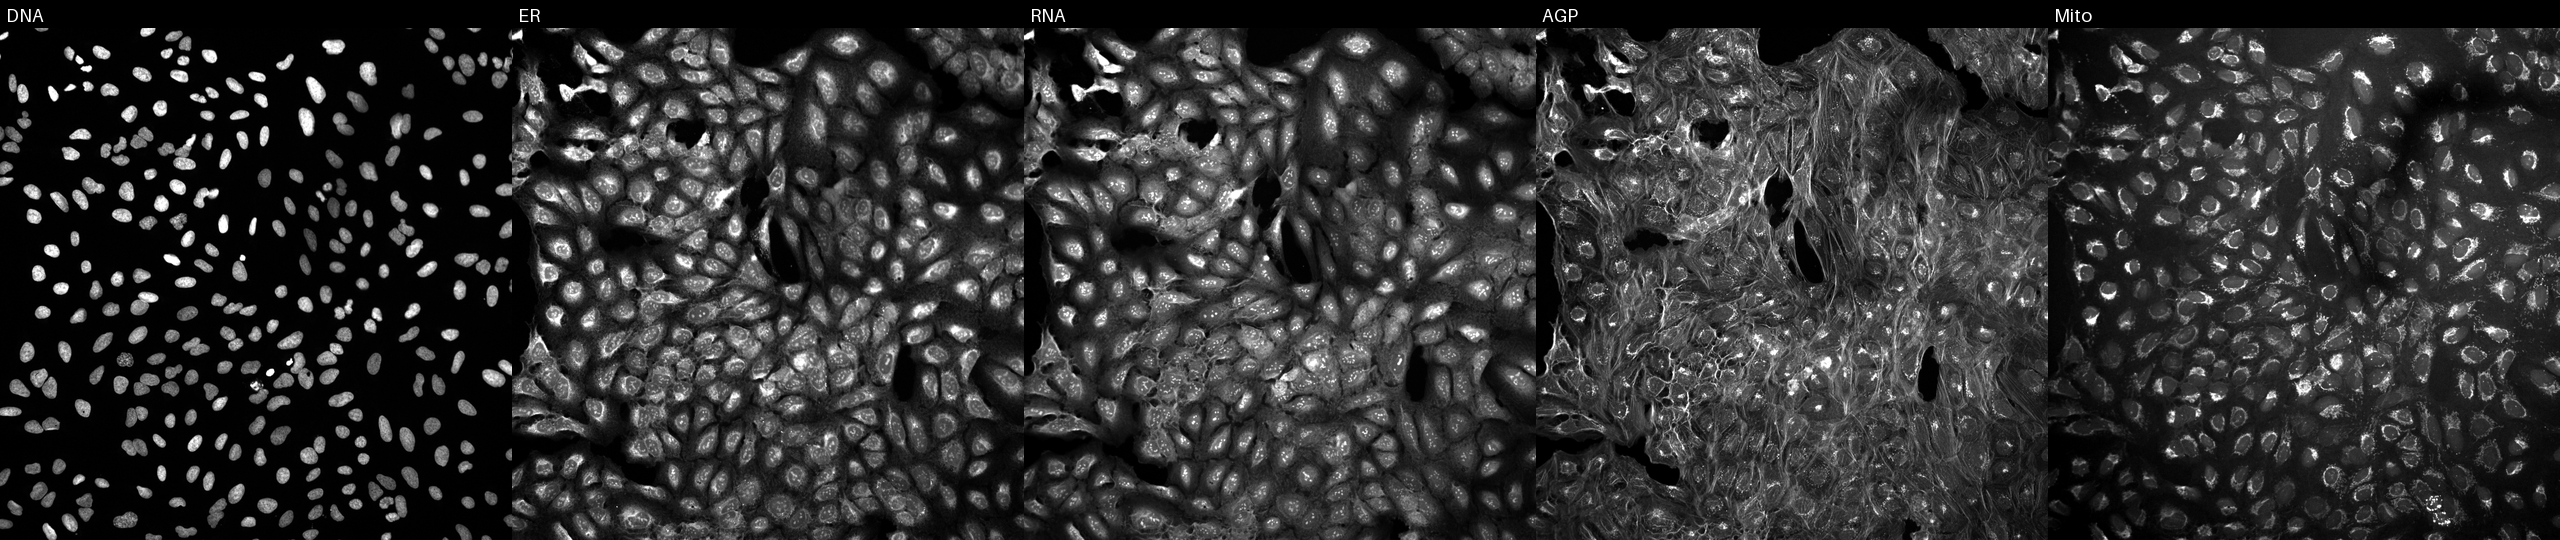
Panels show, left to right, DNA (nuclei); ER (endoplasmic reticulum); RNA (nucleoli and cytoplasmic RNA); AGP (actin cytoskeleton, Golgi, and plasma membrane); Mito (mitochondria). U2OS osteosarcoma cells untreated (empty-well control). Cell Painting assay, JUMP-CP dataset.